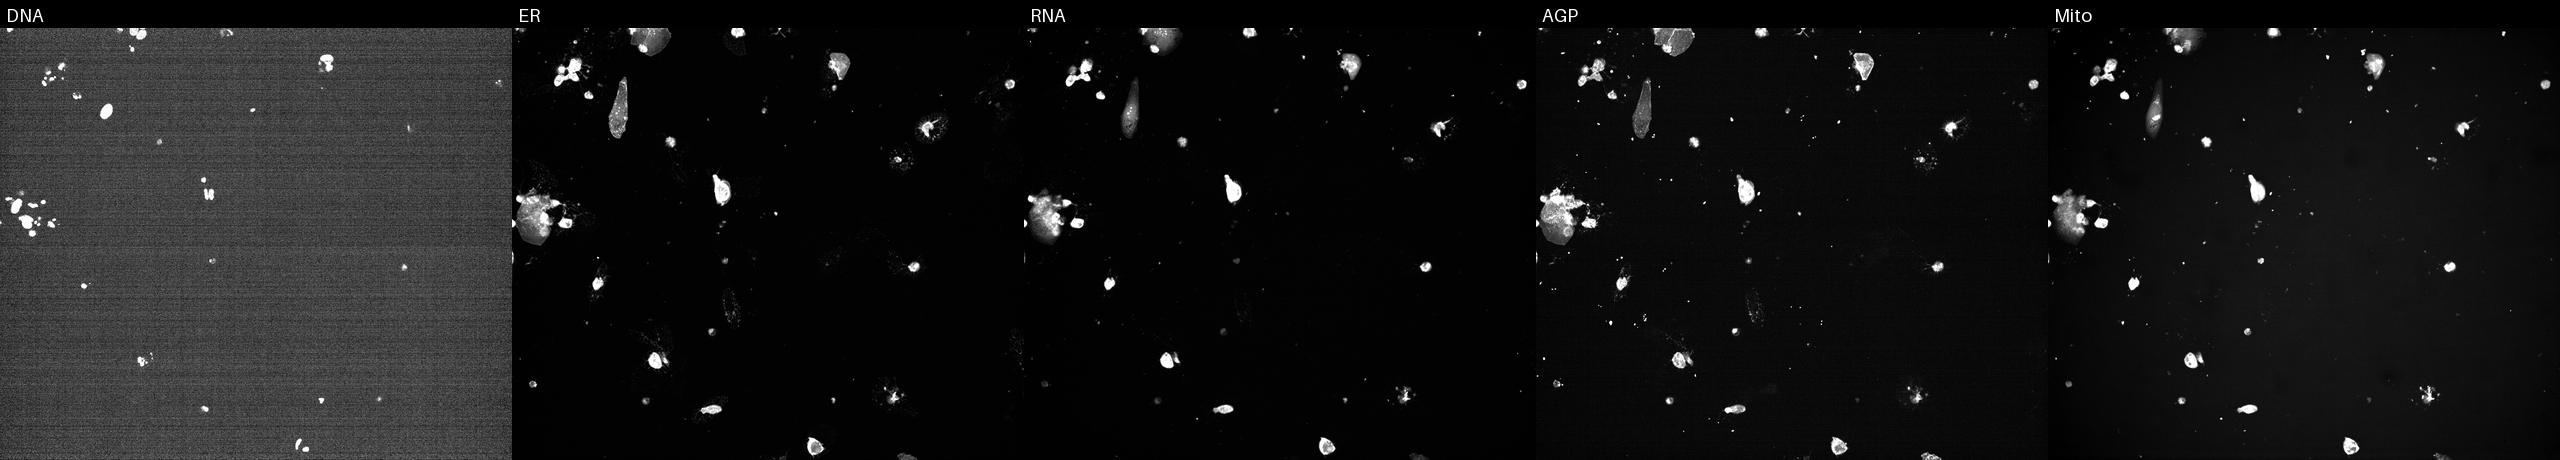
U2OS cells, Cell Painting assay, treated with a small-molecule compound (InChIKey HGMSUJCQIUFZBJ-UHFFFAOYSA-N). The five panels, left to right, show DNA (nuclei); ER (endoplasmic reticulum); RNA (nucleoli and cytoplasmic RNA); AGP (actin cytoskeleton, Golgi, and plasma membrane); Mito (mitochondria). Each panel is percentile-stretched 16-bit fluorescence.